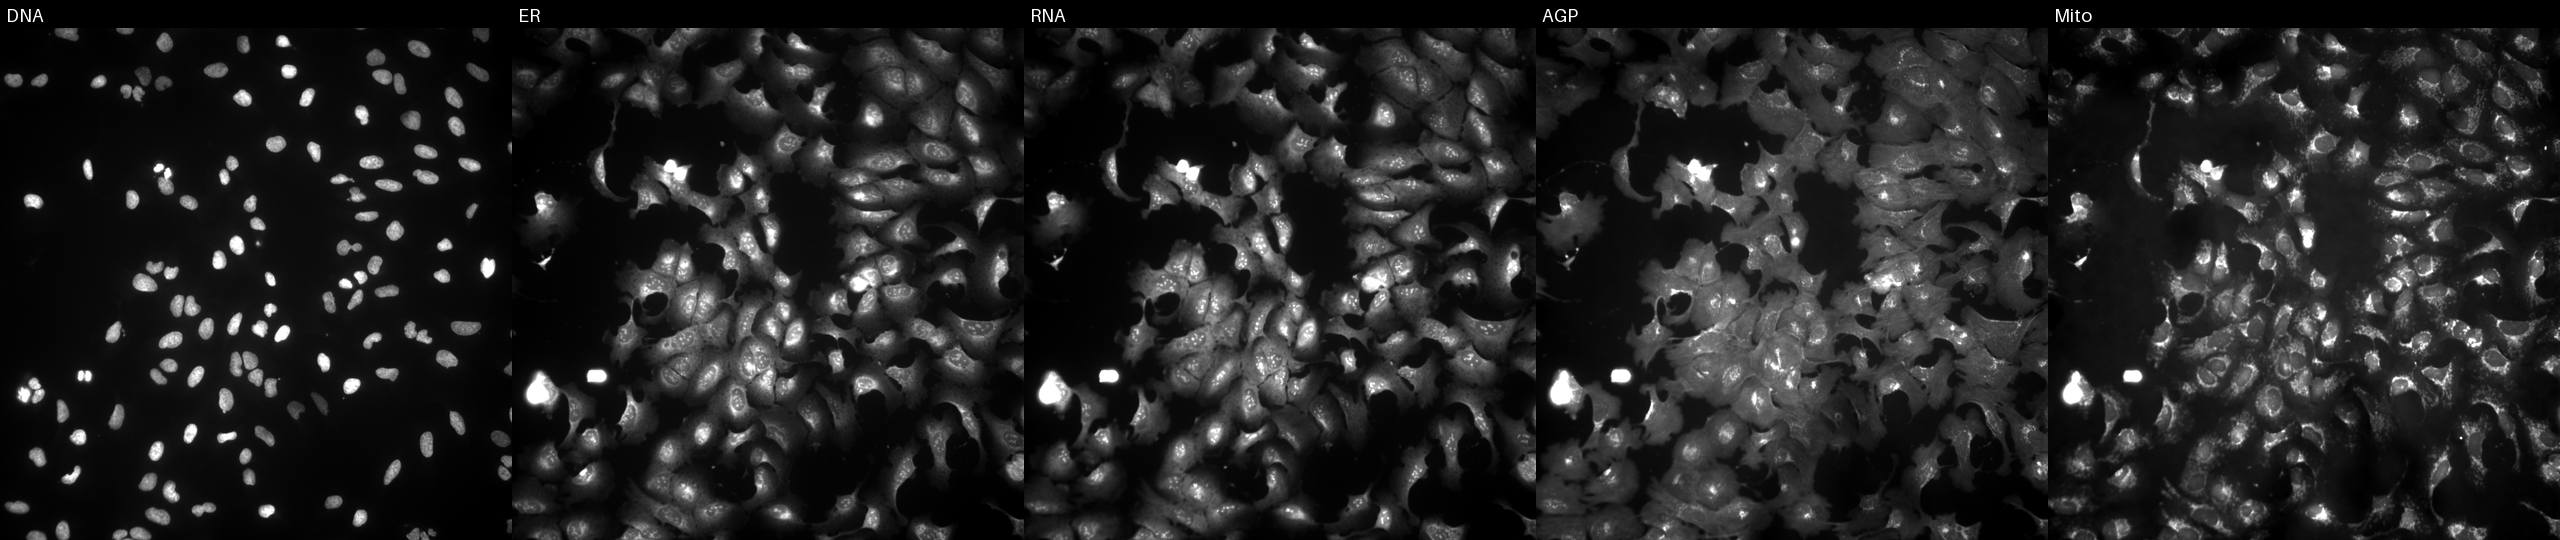
Five-channel Cell Painting image of U2OS cells transduced with an ORF construct for TRIM15. The five panels, left to right, show DNA (nuclei); ER (endoplasmic reticulum); RNA (nucleoli and cytoplasmic RNA); AGP (actin cytoskeleton, Golgi, and plasma membrane); Mito (mitochondria).